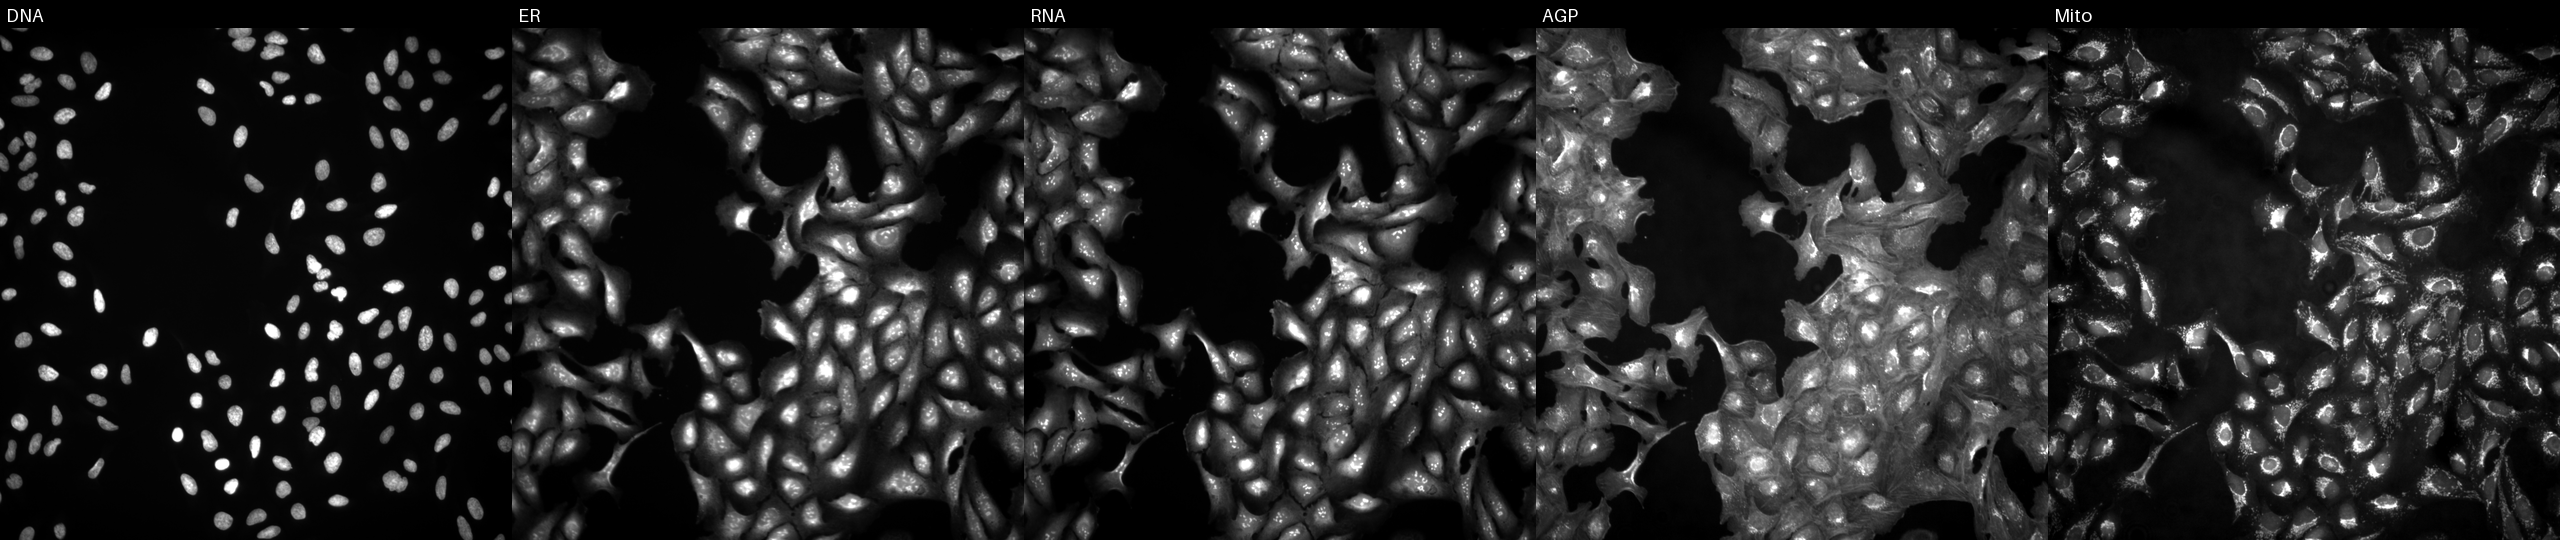
U2OS cells, Cell Painting assay, in an empty control well (no perturbation) (JUMP id JCP2022_999999). The five panels, left to right, show Hoechst 33342, concanavalin A, SYTO 14, phalloidin and WGA, MitoTracker. Each panel is percentile-stretched 16-bit fluorescence. Source 4, plate BR00123946, well P05.